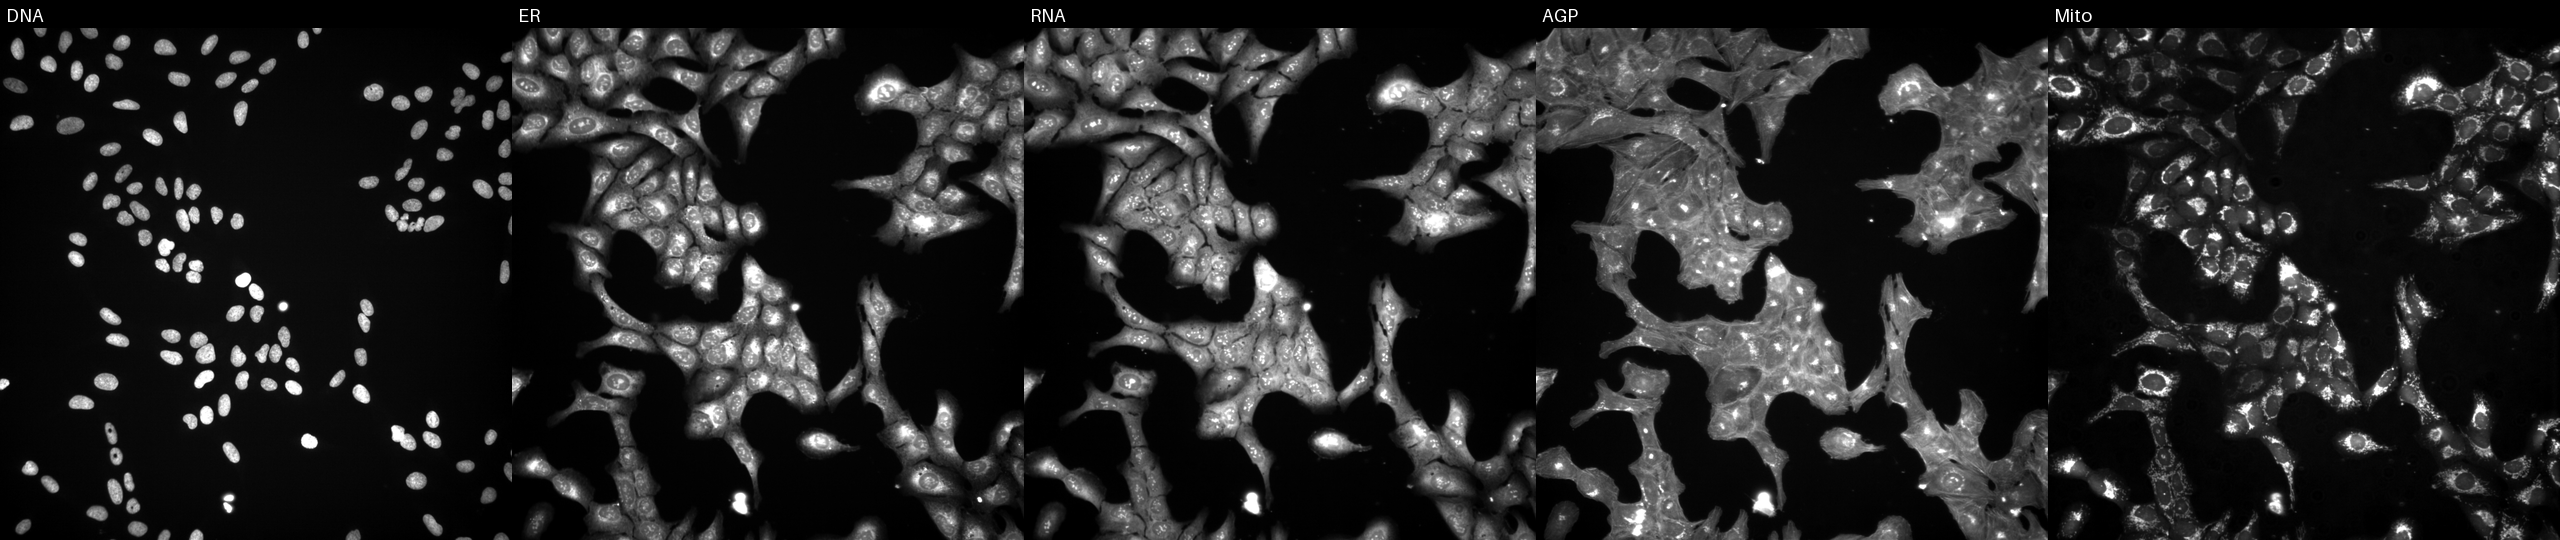
Channels (left→right): DNA, ER, RNA, AGP, and Mito. U2OS osteosarcoma cells exposed to a small-molecule compound [SMILES: CCc1ccccc1N=c1cc(C)[nH]c2ncnn12] (JUMP id JCP2022_044870). Cell Painting assay, JUMP-CP dataset.